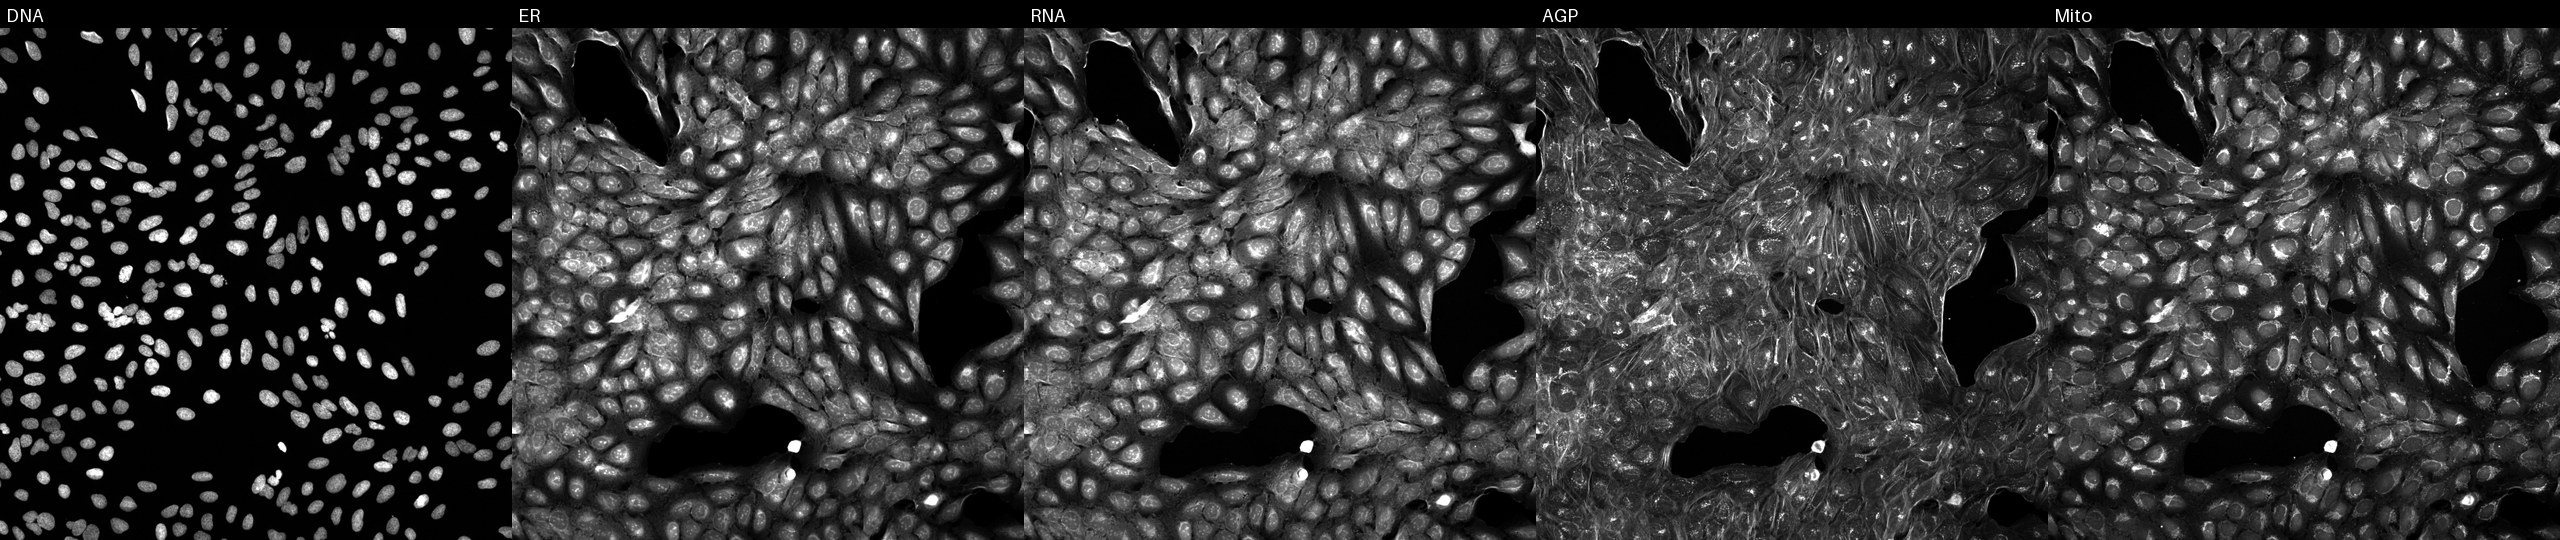
JUMP Cell Painting — COMPOUND plate. U2OS cells perturbed with a small-molecule compound. From left to right: Hoechst 33342, concanavalin A, SYTO 14, phalloidin and WGA, MitoTracker.